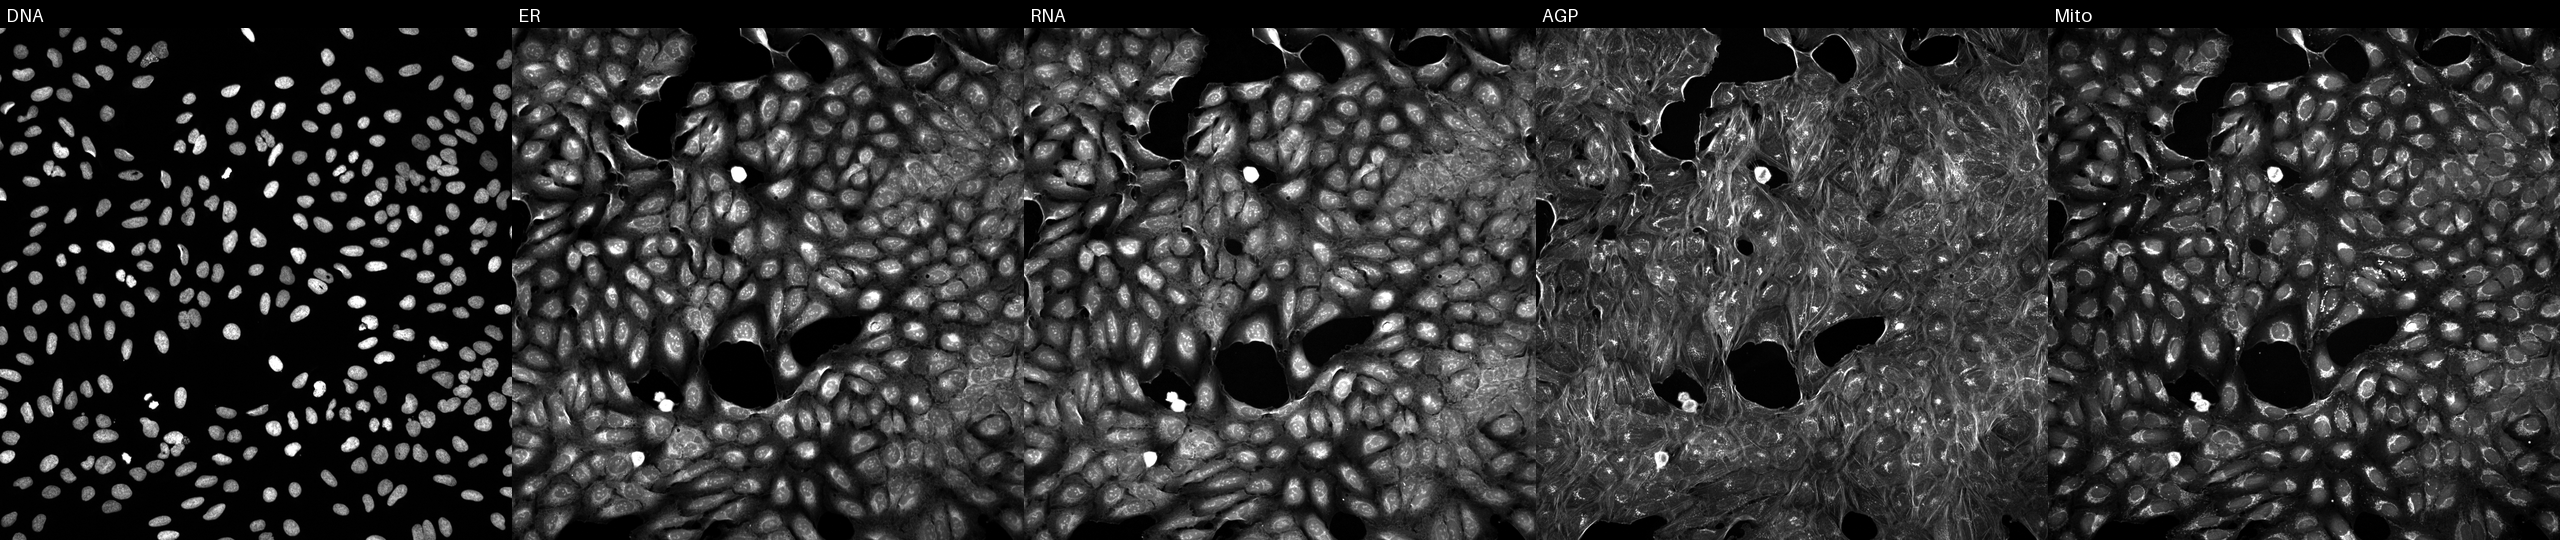
JUMP Cell Painting — TARGET2 plate. U2OS cells treated with DMSO vehicle only (negative control). Channels (left→right): Hoechst 33342, concanavalin A, SYTO 14, phalloidin and WGA, MitoTracker.